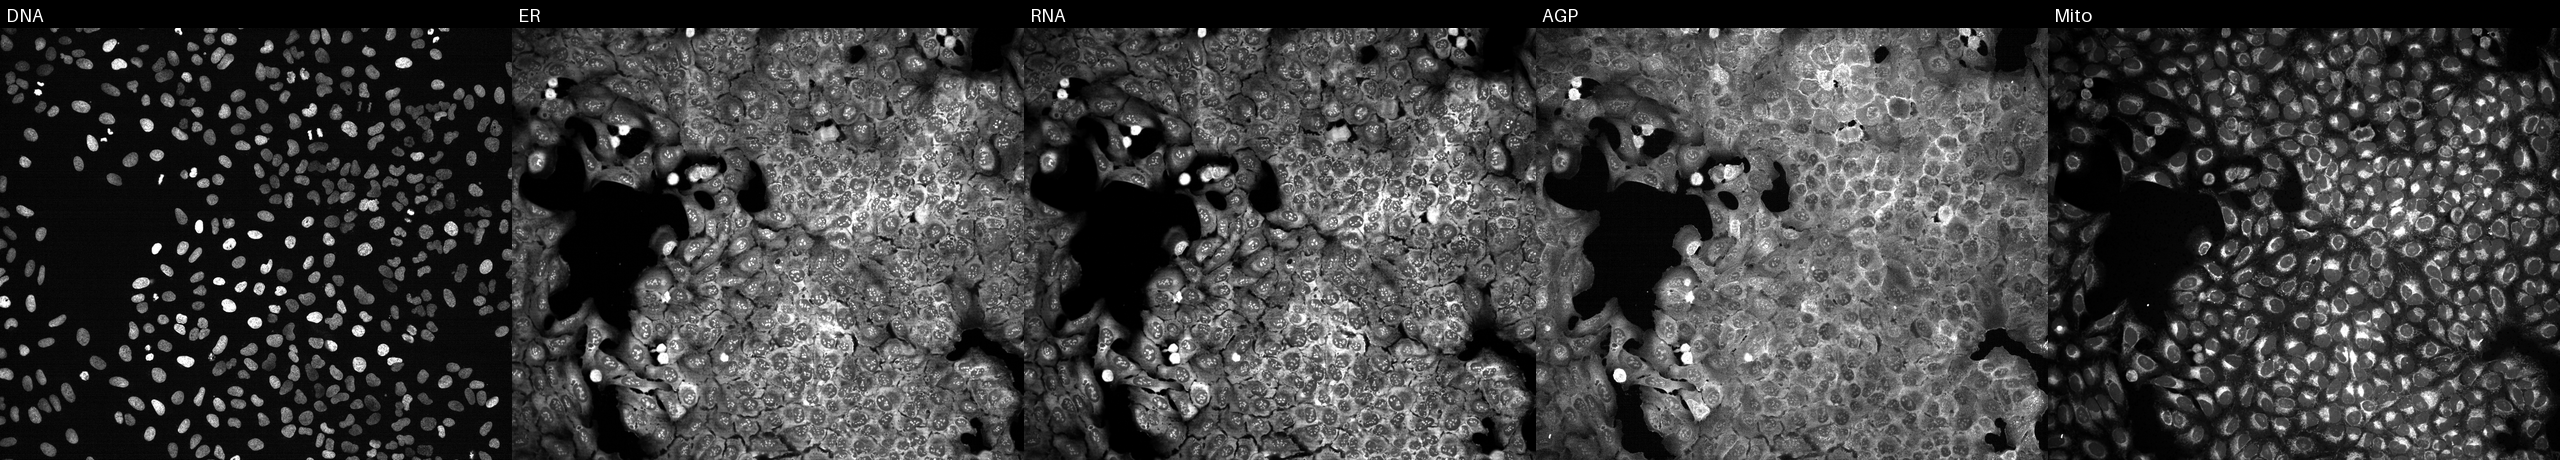
U2OS cells, Cell Painting assay, CRISPR-edited to disrupt SERPINB1 (JUMP id JCP2022_806276). The five panels, left to right, show DNA (nuclei); ER (endoplasmic reticulum); RNA (nucleoli and cytoplasmic RNA); AGP (actin cytoskeleton, Golgi, and plasma membrane); Mito (mitochondria). Each panel is percentile-stretched 16-bit fluorescence.